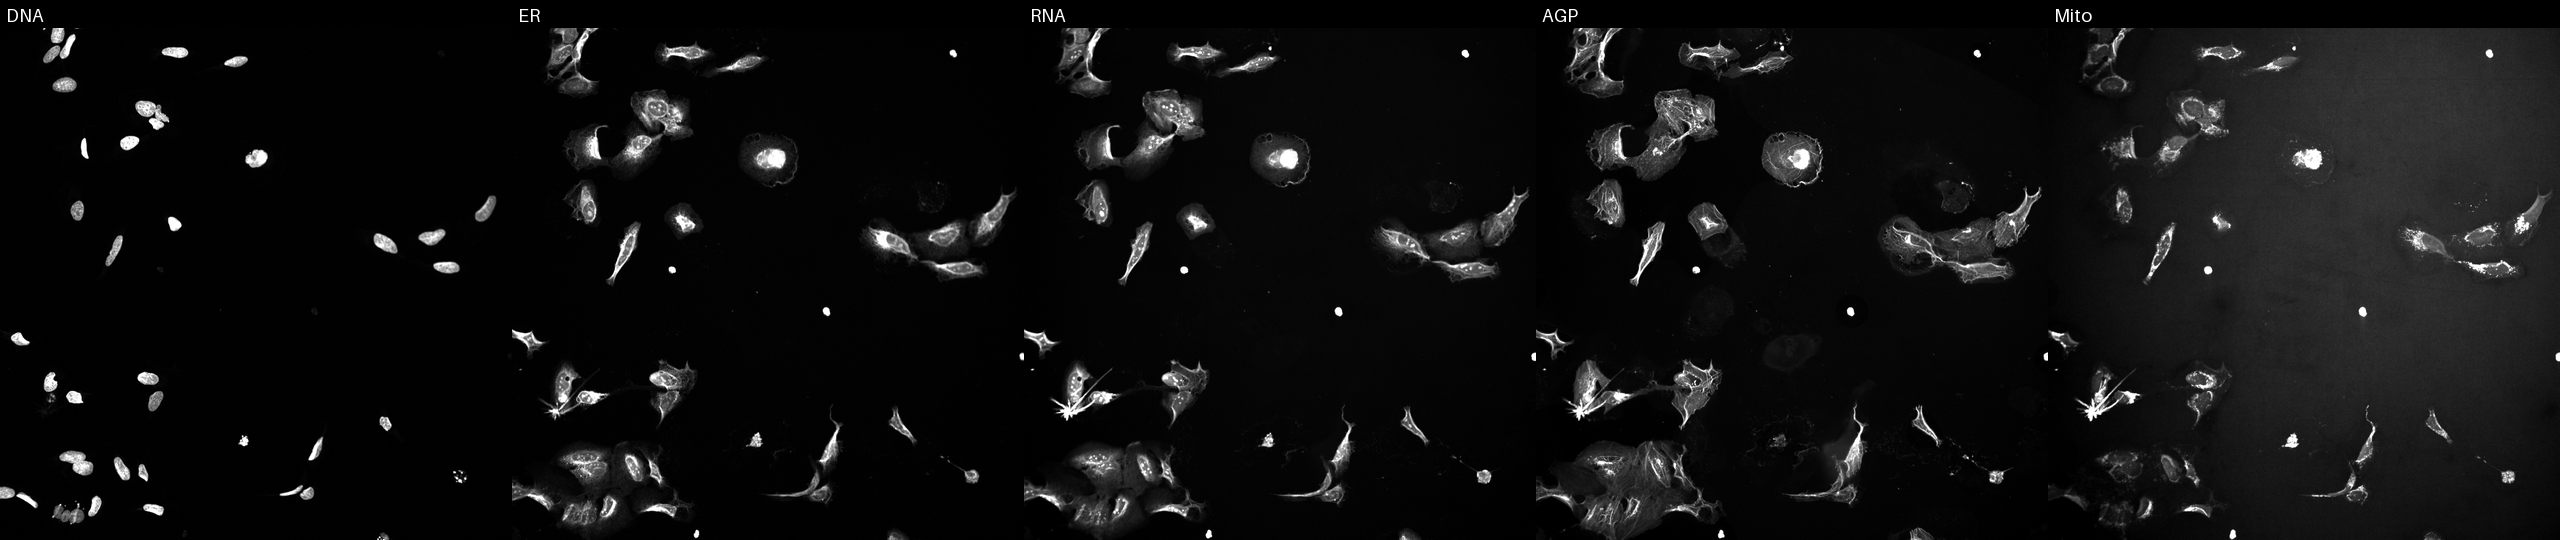
JUMP Cell Painting — COMPOUND plate. U2OS cells exposed to the positive-control compound TC-S-7004 (JUMP id JCP2022_012818). Channels (left→right): DNA (nuclei); ER (endoplasmic reticulum); RNA (nucleoli and cytoplasmic RNA); AGP (actin cytoskeleton, Golgi, and plasma membrane); Mito (mitochondria).